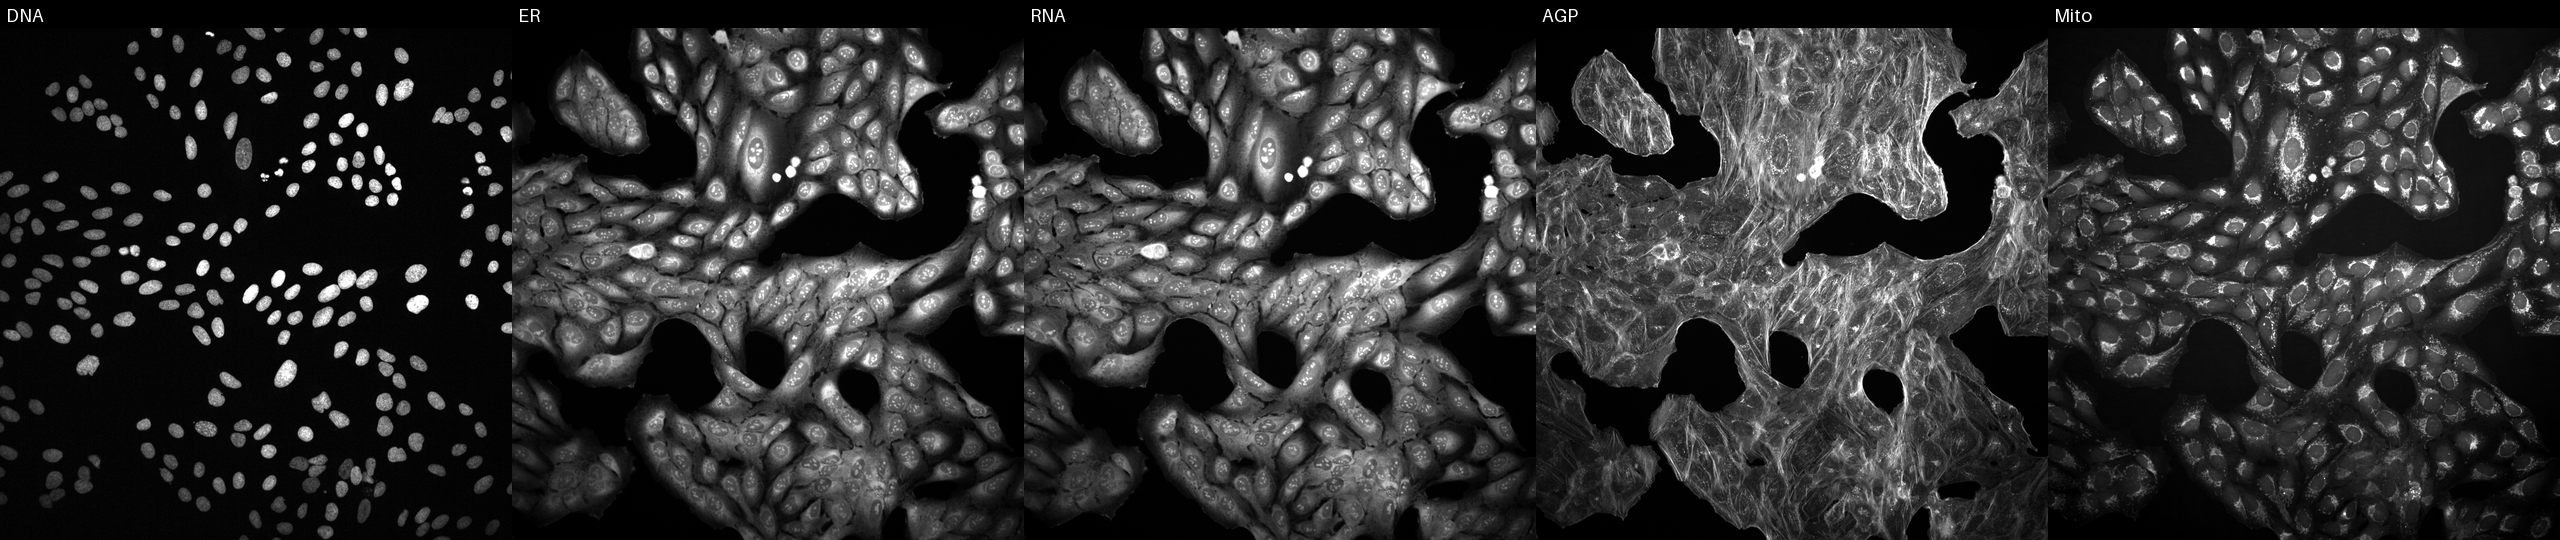
U2OS cells, Cell Painting assay, perturbed with a small-molecule compound [SMILES: OCC1OC(n2cnc3c2N=CNCC3O)CC1O]. From left to right: DNA (nuclei); ER (endoplasmic reticulum); RNA (nucleoli and cytoplasmic RNA); AGP (actin cytoskeleton, Golgi, and plasma membrane); Mito (mitochondria). Each panel is percentile-stretched 16-bit fluorescence.